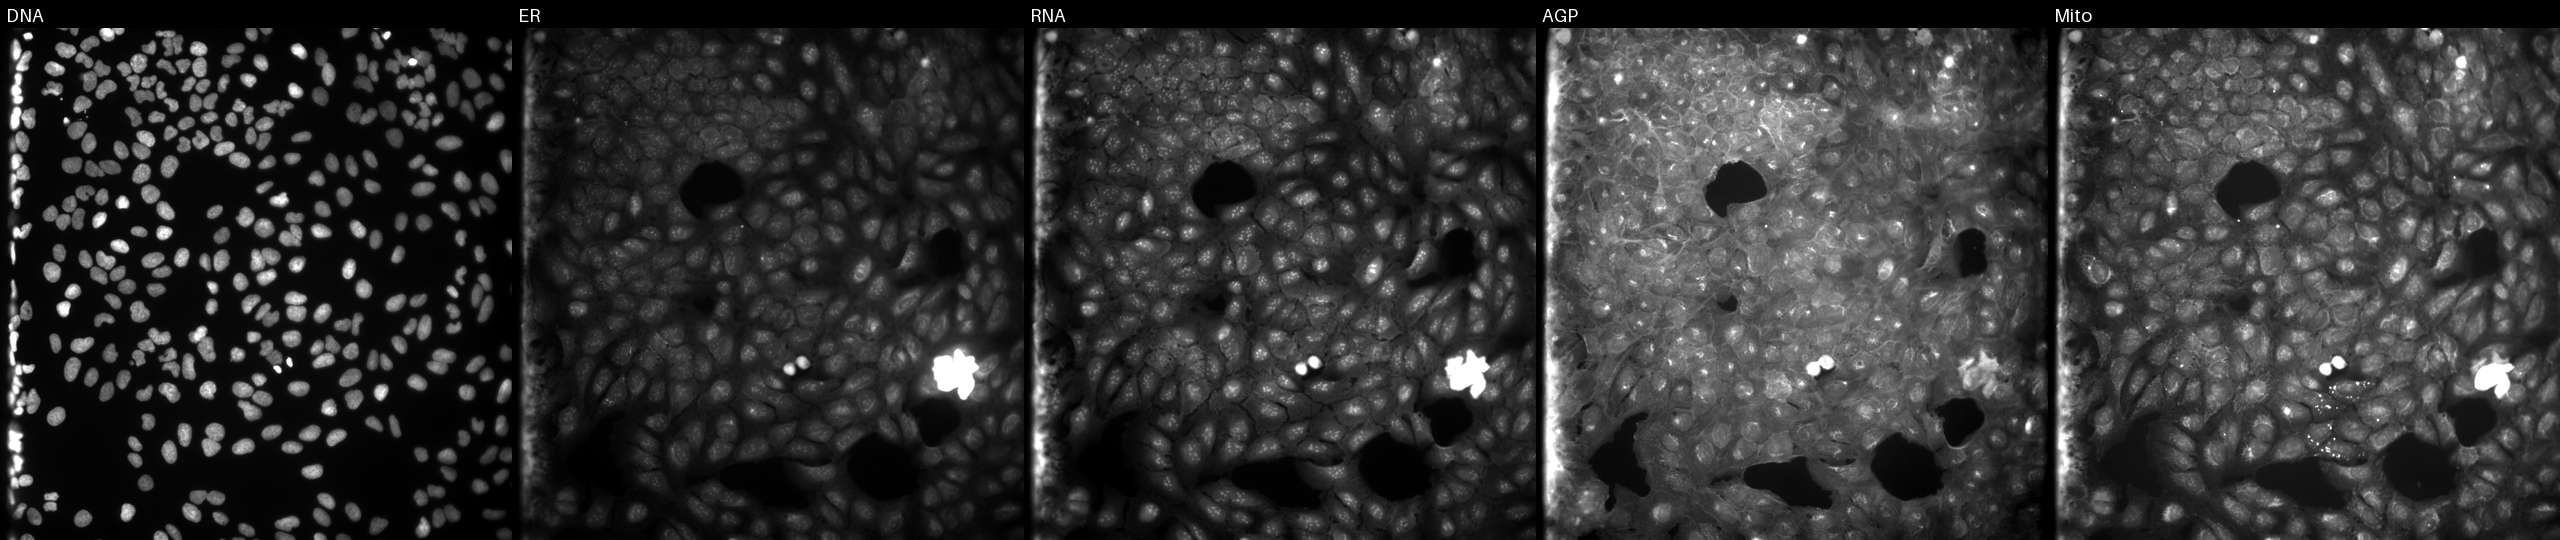
This image strip shows the five Cell Painting channels for a single field of U2OS cells treated with a small-molecule compound (JUMP id JCP2022_045808). Channels (left→right): Hoechst 33342, concanavalin A, SYTO 14, phalloidin and WGA, MitoTracker.